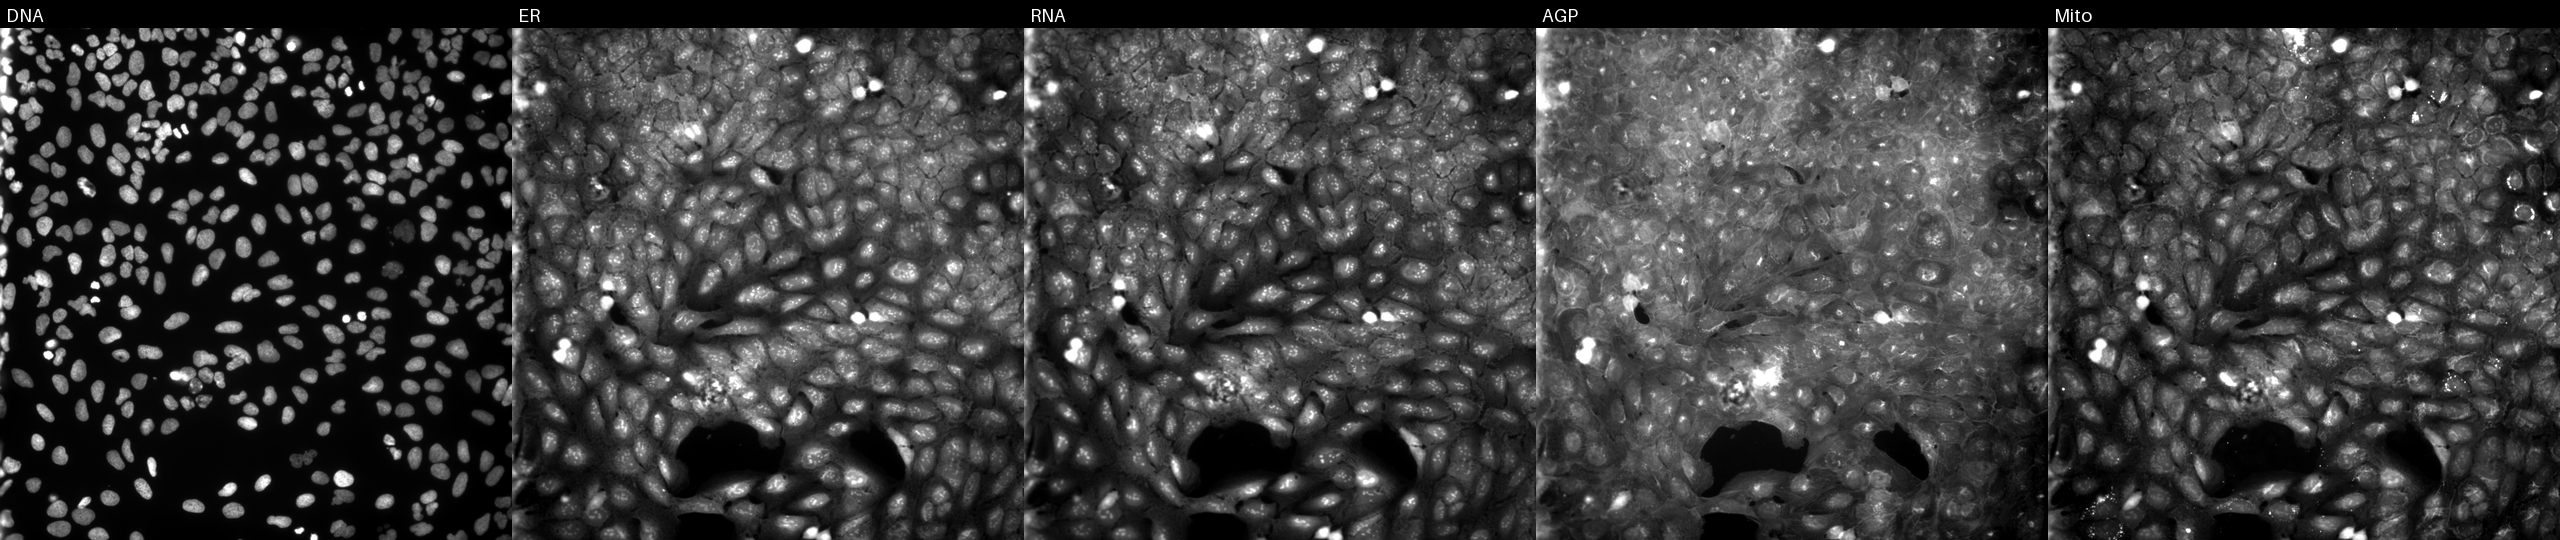
Channels (left→right): Hoechst 33342, concanavalin A, SYTO 14, phalloidin and WGA, MitoTracker. U2OS osteosarcoma cells treated with a small-molecule compound (JUMP id JCP2022_040525). Cell Painting assay, JUMP-CP dataset. Source 9, plate GR00003382, well I18.